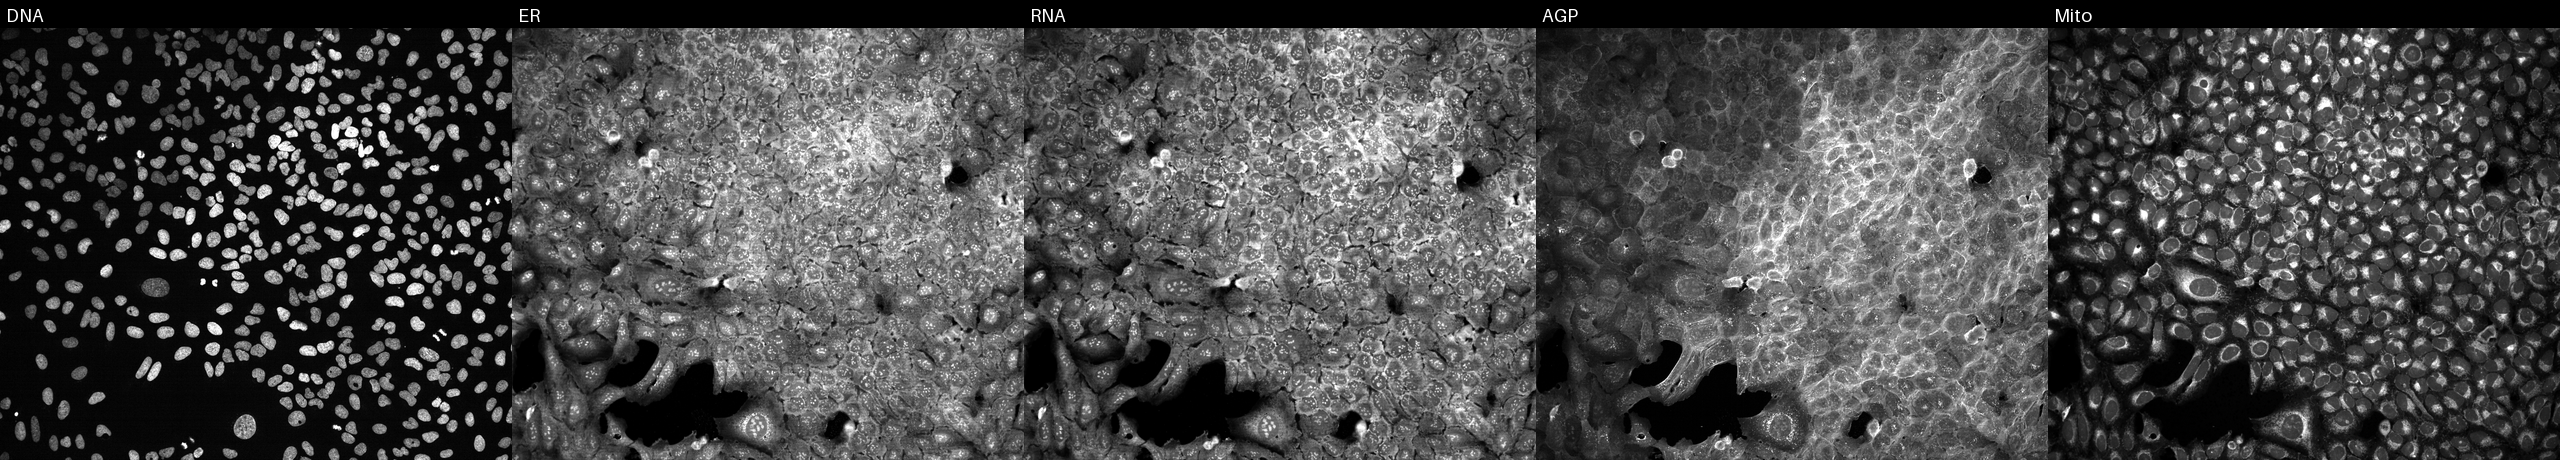
Five-channel Cell Painting image of U2OS cells with ADAMTS2 knocked out by CRISPR (JUMP id JCP2022_800196). Panels show, left to right, DNA (nuclei); ER (endoplasmic reticulum); RNA (nucleoli and cytoplasmic RNA); AGP (actin cytoskeleton, Golgi, and plasma membrane); Mito (mitochondria).